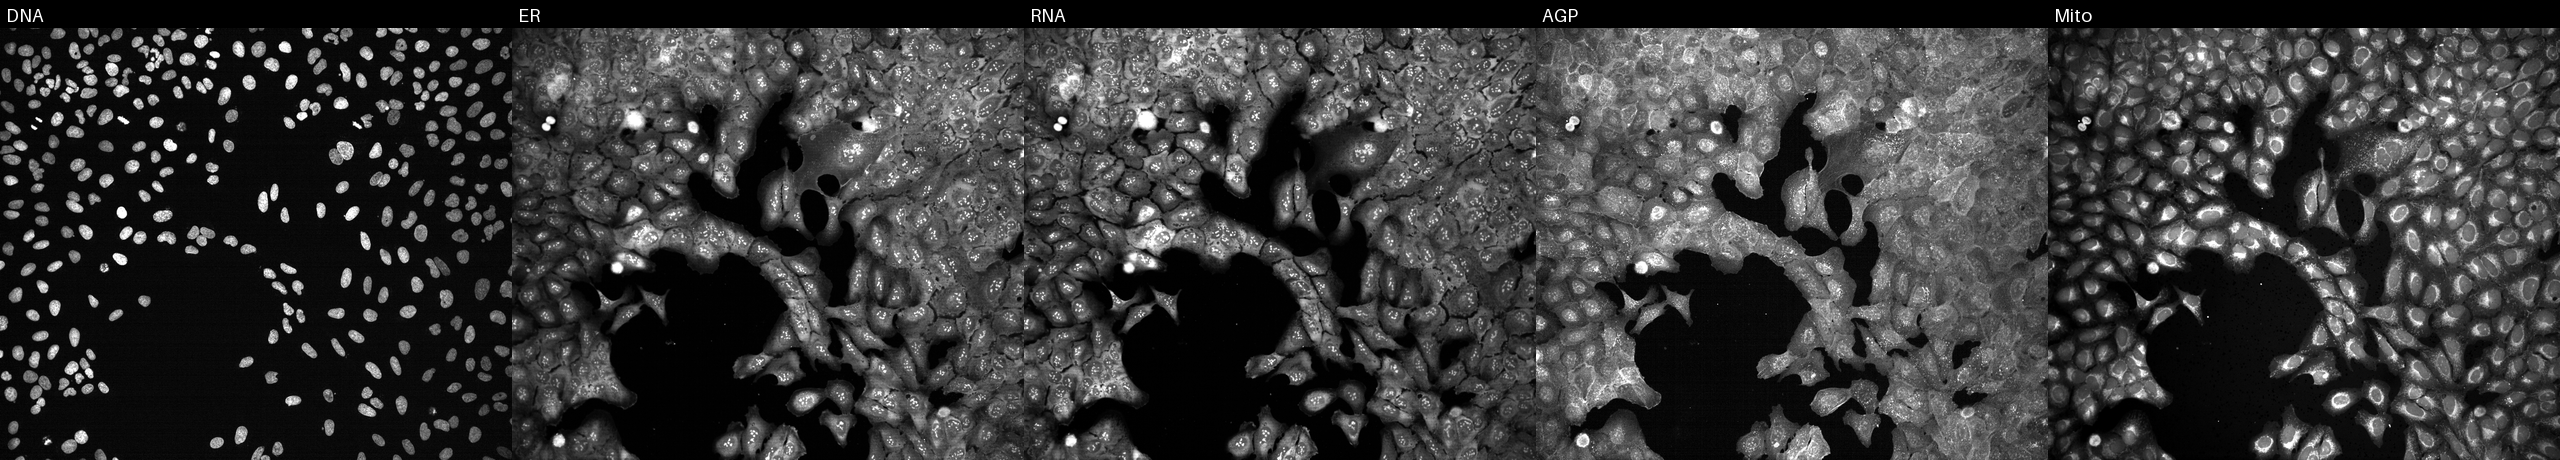
This image strip shows the five Cell Painting channels for a single field of U2OS cells CRISPR-edited to disrupt RASAL1 (JUMP id JCP2022_805847). From left to right: Hoechst 33342, concanavalin A, SYTO 14, phalloidin and WGA, MitoTracker. Source 13, plate CP-CC9-R5-01, well L21.